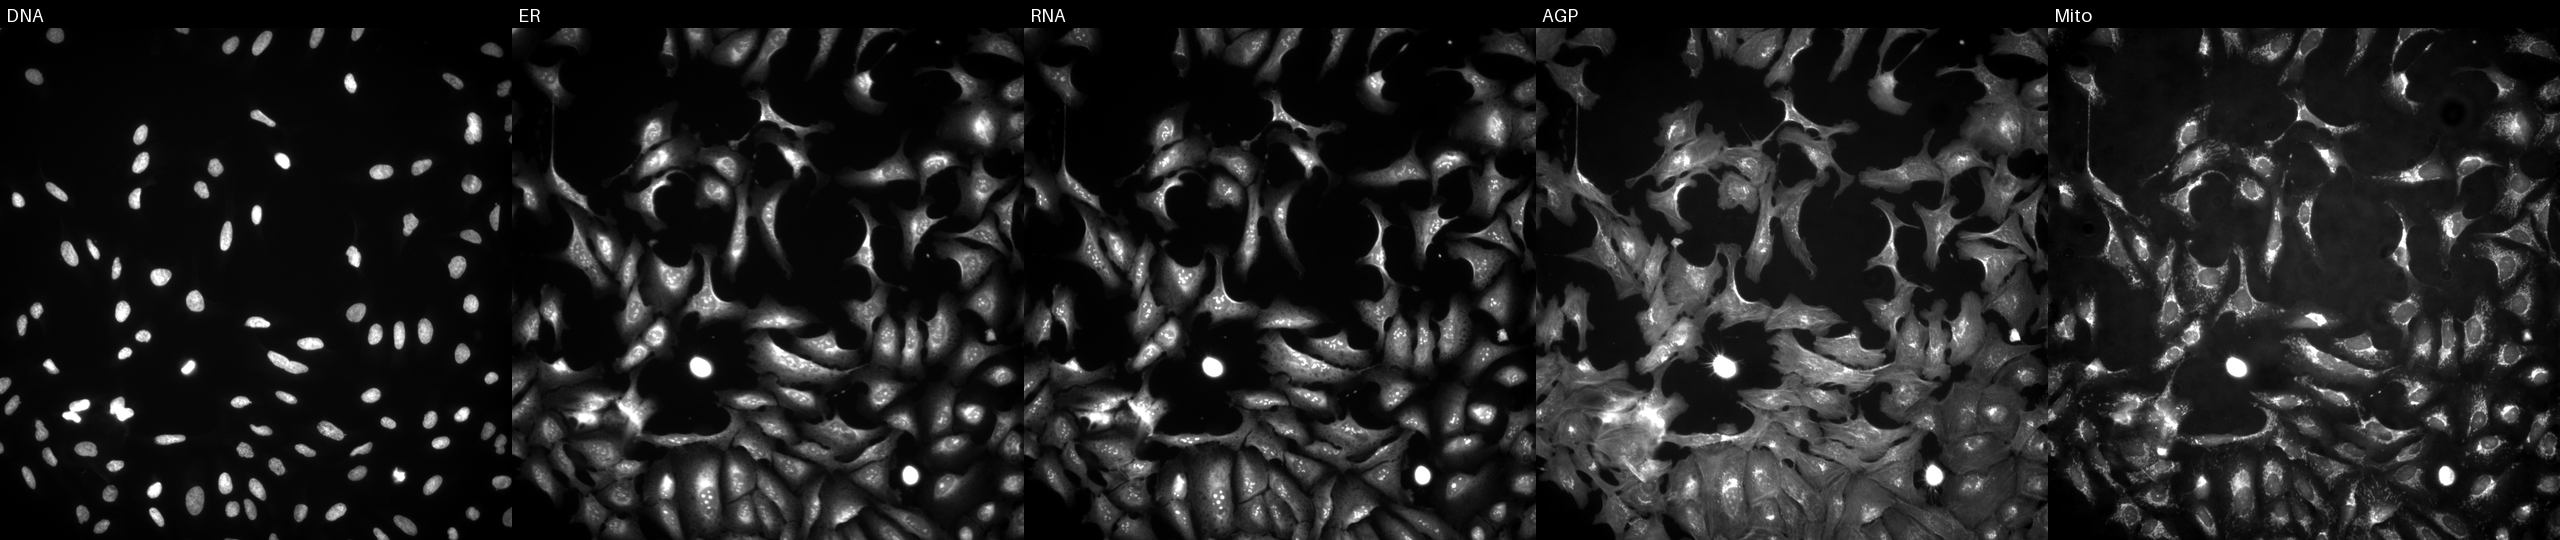
U2OS cells, Cell Painting assay, overexpressing FBP2 via ORF transduction (JUMP id JCP2022_906824). Channels (left→right): Hoechst 33342, concanavalin A, SYTO 14, phalloidin and WGA, MitoTracker. Each panel is percentile-stretched 16-bit fluorescence.